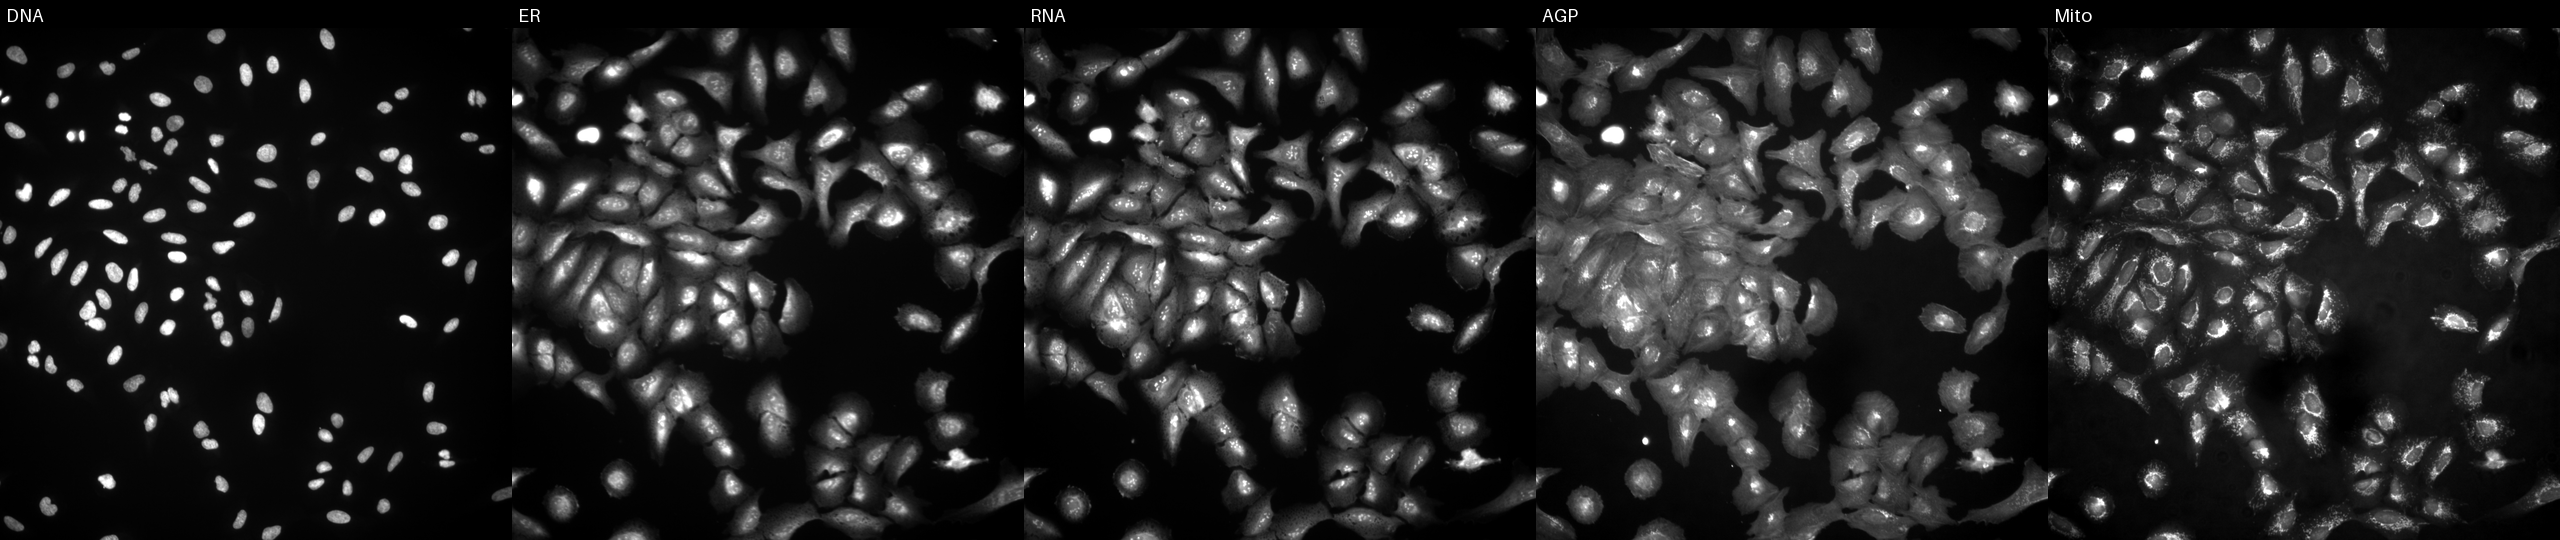
JUMP Cell Painting — ORF plate. U2OS cells with CLRN2 overexpressed (ORF). Panels show, left to right, DNA (nuclei); ER (endoplasmic reticulum); RNA (nucleoli and cytoplasmic RNA); AGP (actin cytoskeleton, Golgi, and plasma membrane); Mito (mitochondria). Source 4, plate BR00124790, well L07.